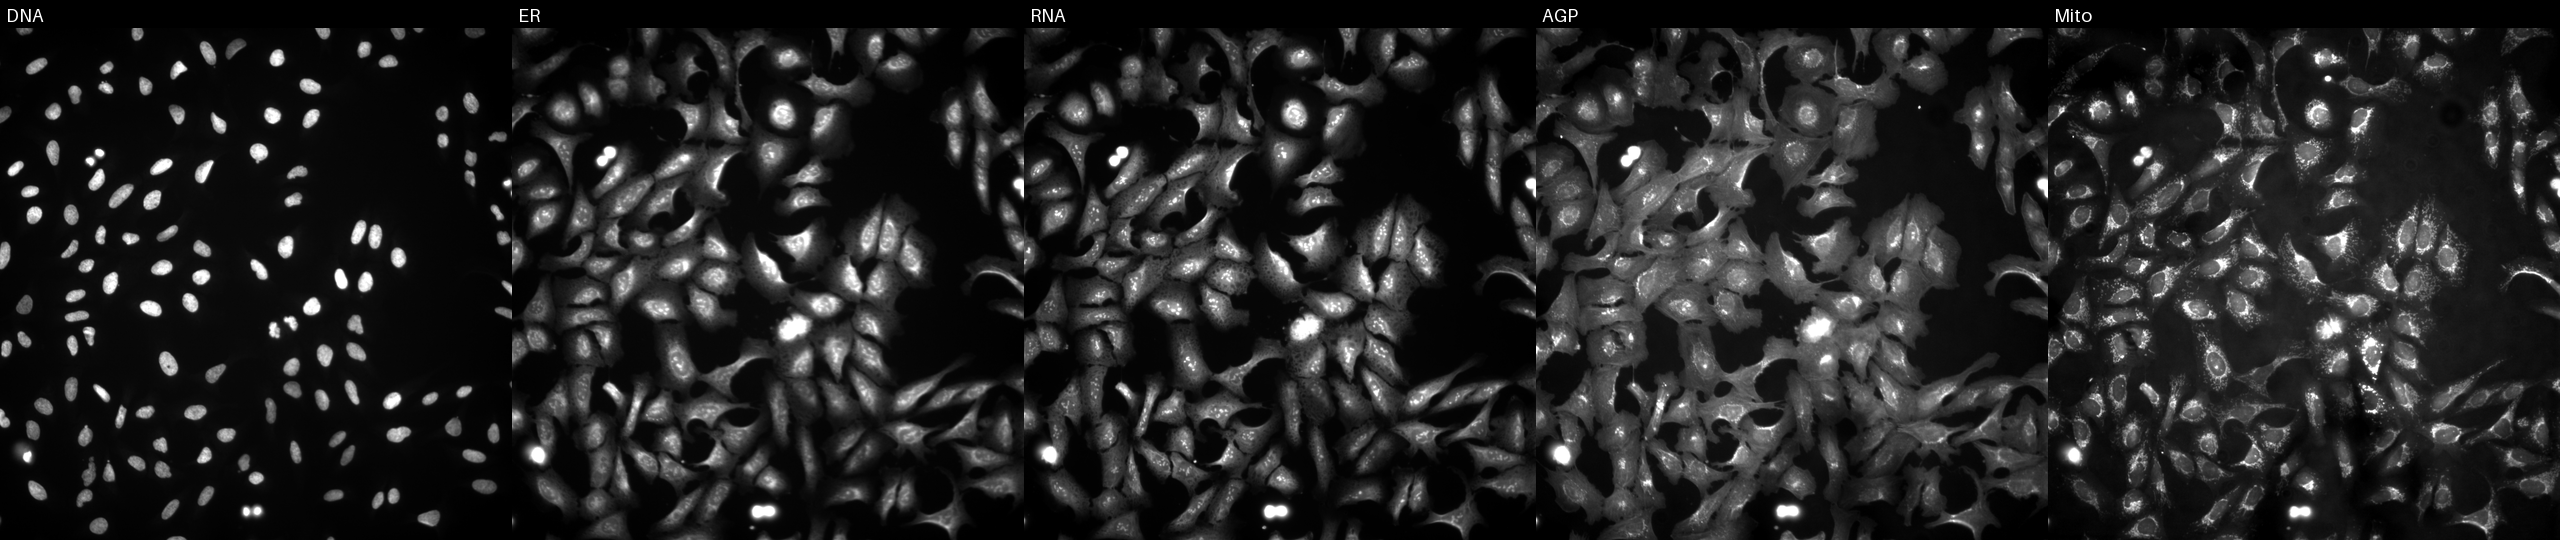
From left to right: Hoechst 33342, concanavalin A, SYTO 14, phalloidin and WGA, MitoTracker. U2OS osteosarcoma cells with C8orf58 overexpressed (ORF). Cell Painting assay, JUMP-CP dataset.